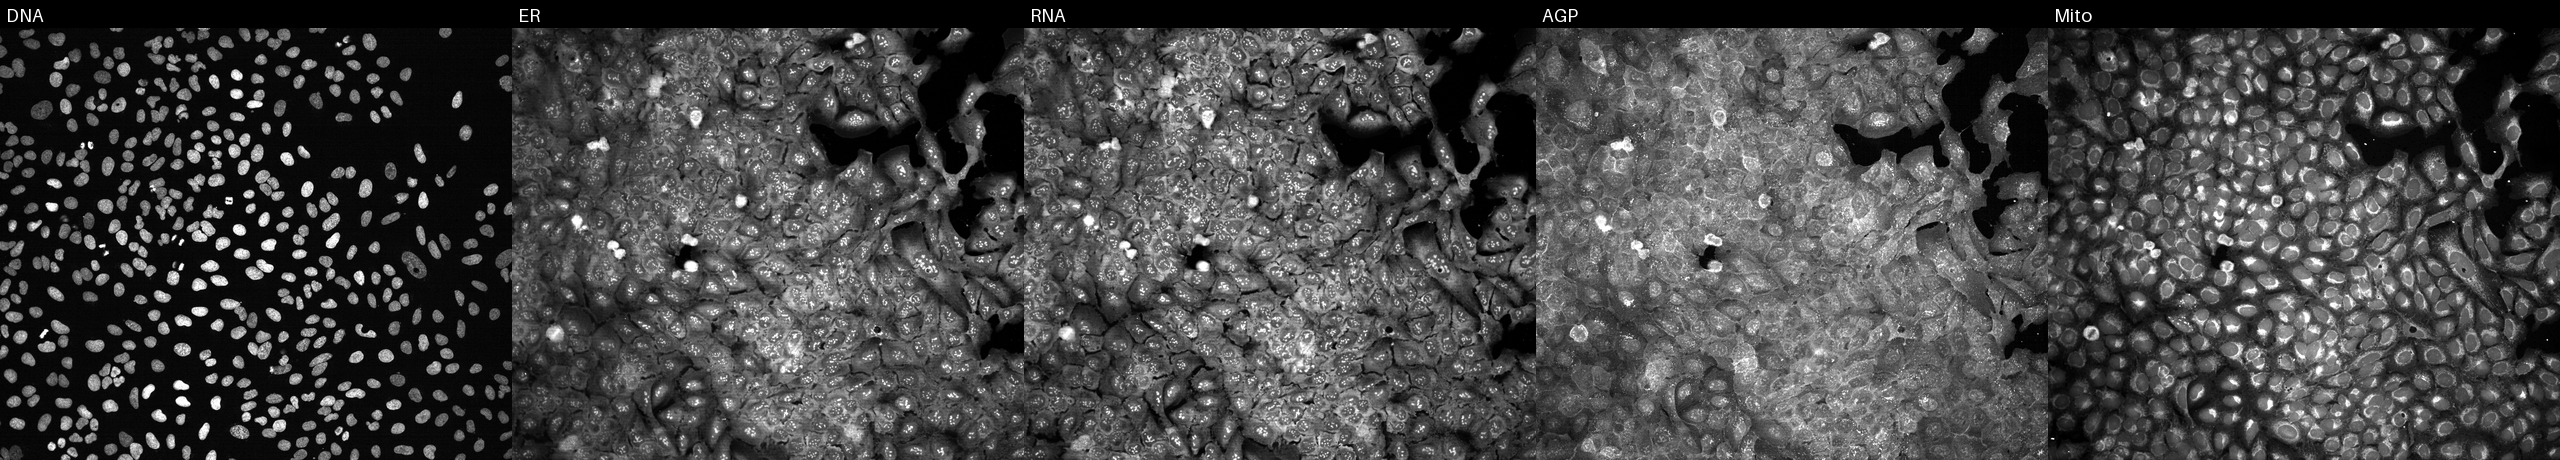
This image strip shows the five Cell Painting channels for a single field of U2OS cells CRISPR-edited to disrupt MAP2 (JUMP id JCP2022_803975). The five panels, left to right, show Hoechst 33342, concanavalin A, SYTO 14, phalloidin and WGA, MitoTracker.